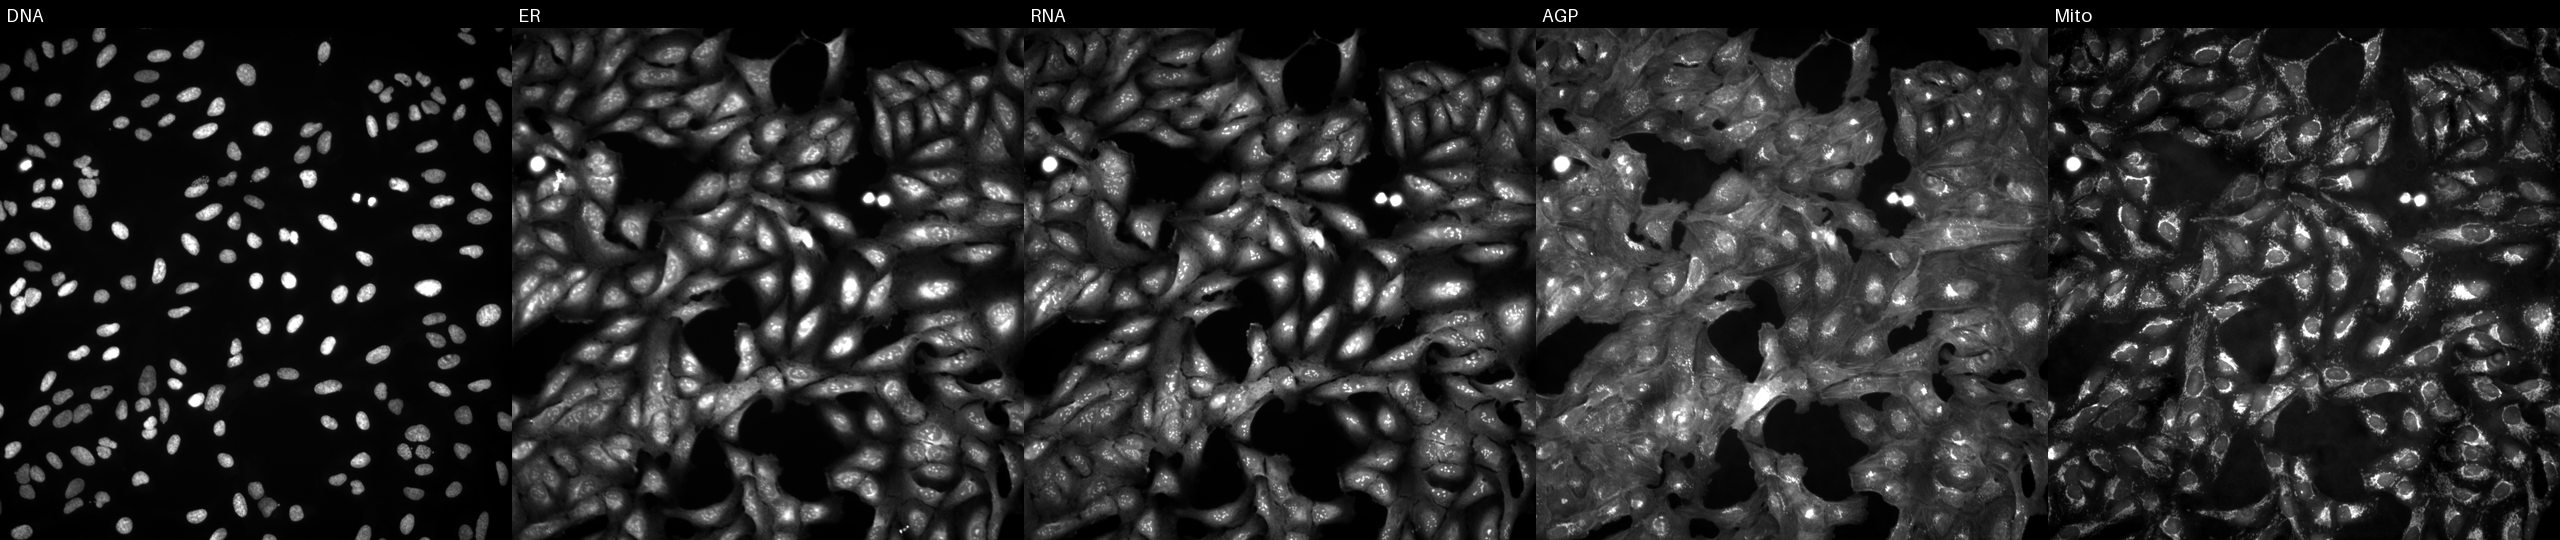
U2OS cells, Cell Painting assay, untreated (empty-well control) (JUMP id JCP2022_999999). Channels (left→right): DNA (nuclei); ER (endoplasmic reticulum); RNA (nucleoli and cytoplasmic RNA); AGP (actin cytoskeleton, Golgi, and plasma membrane); Mito (mitochondria). Each panel is percentile-stretched 16-bit fluorescence.